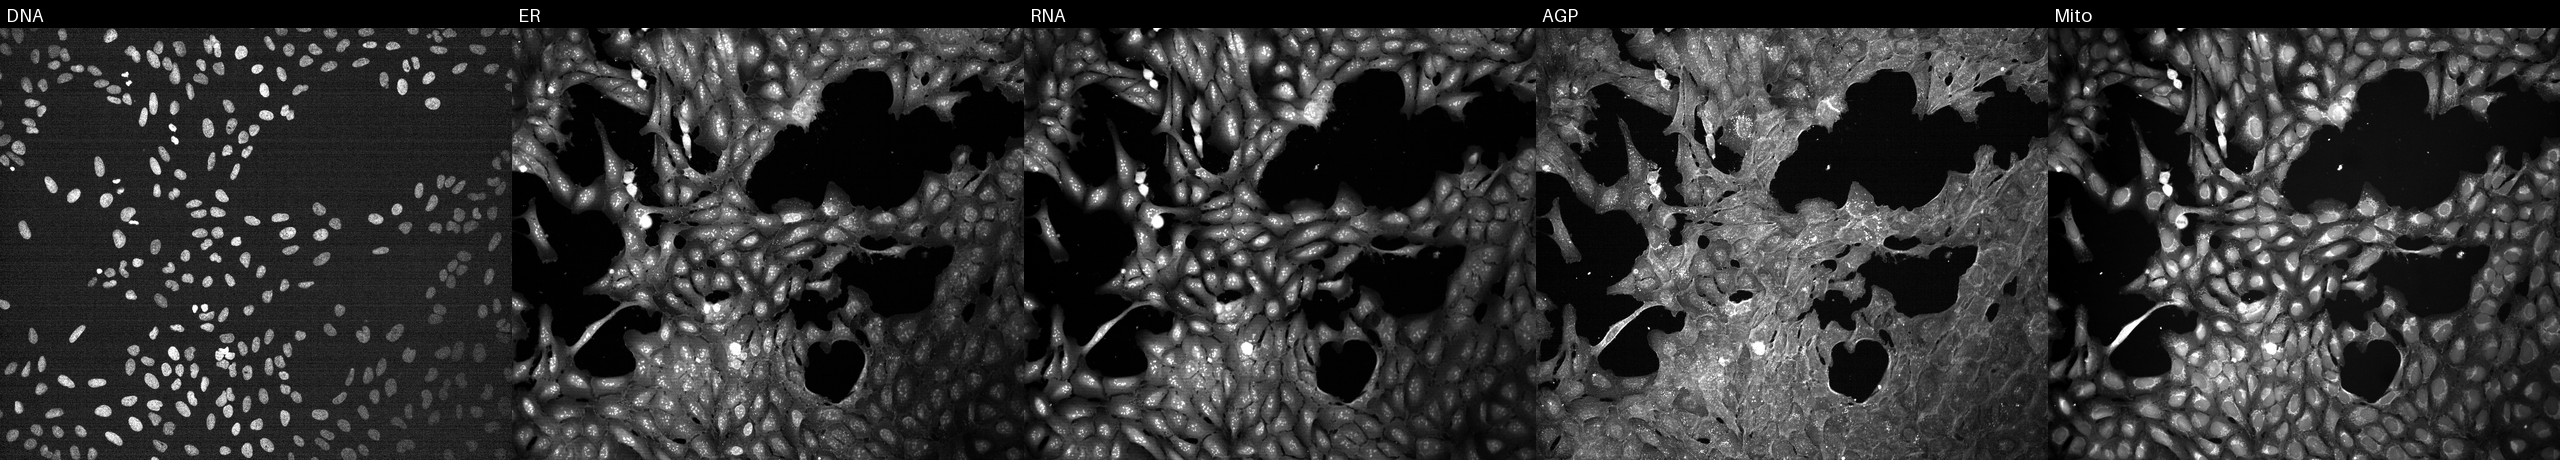
High-content fluorescence microscopy (Cell Painting). Cell line: U2OS. Perturbation: perturbed with a small-molecule compound (InChIKey LXANPKRCLVQAOG-UHFFFAOYSA-N) [SMILES: O=C1NC(=O)C2(CCOc3ccc(F)cc32)N1]. From left to right: DNA, ER, RNA, AGP, and Mito. Source 7, plate CP1-SC1-25, well N18.